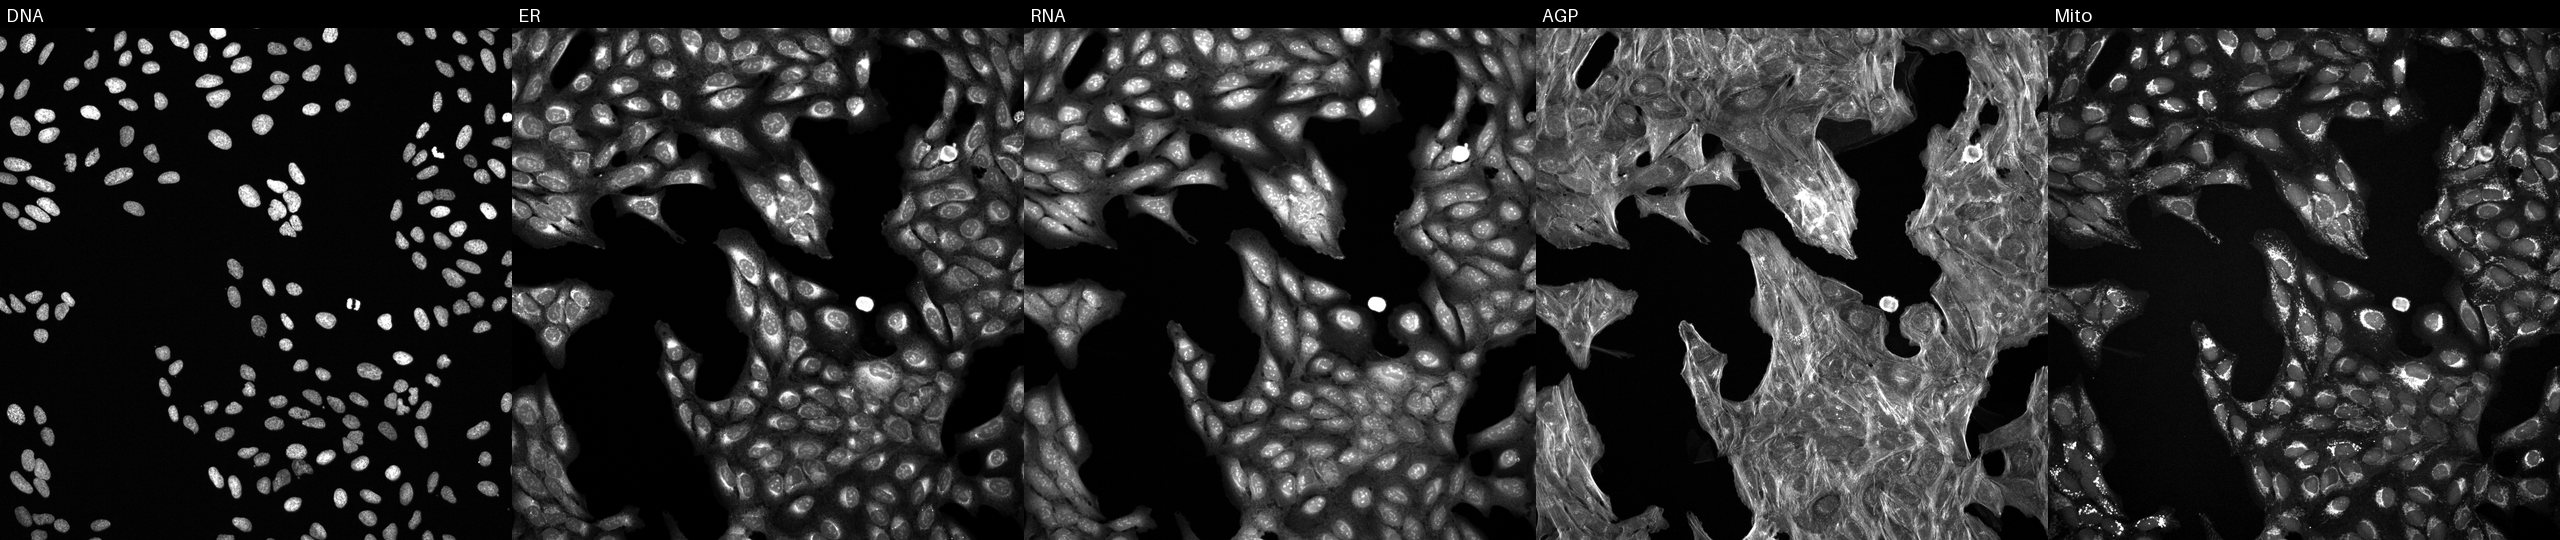
This image strip shows the five Cell Painting channels for a single field of U2OS cells exposed to a small-molecule compound (InChIKey CKTSBUTUHBMZGZ-UHFFFAOYSA-N) [SMILES: N=c1ccn(C2CC(O)C(CO)O2)c(=O)[nH]1] (JUMP id JCP2022_011759). Channels (left→right): Hoechst 33342, concanavalin A, SYTO 14, phalloidin and WGA, MitoTracker.